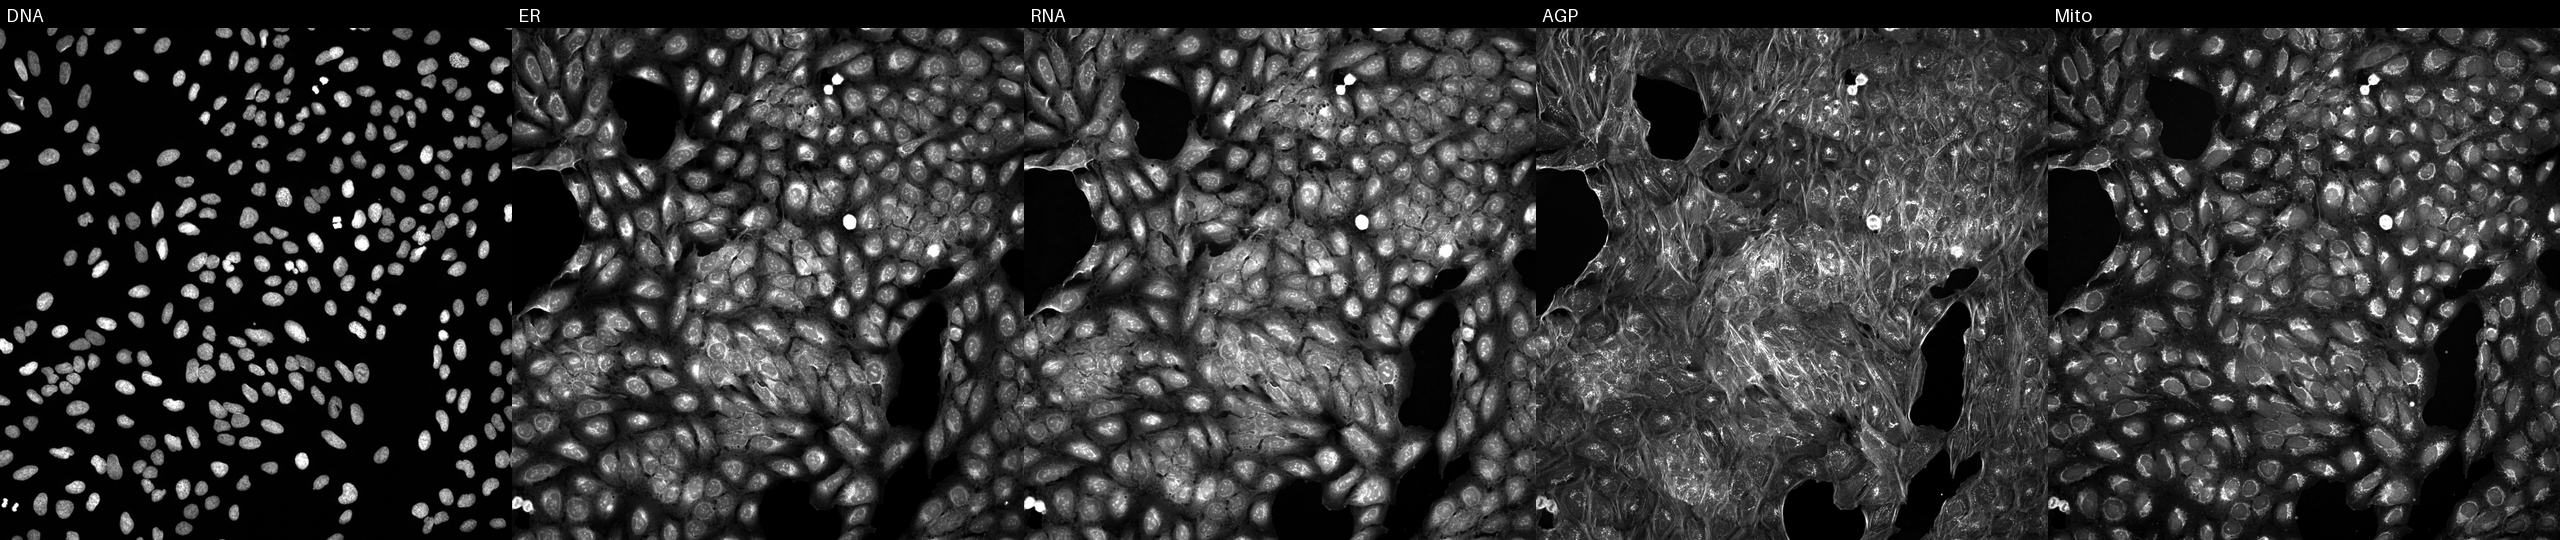
U2OS cells, Cell Painting assay, treated with a small-molecule compound [SMILES: CCCCCCCN(CC)CCCC(O)c1ccc(NS(C)(=O)=O)cc1] (JUMP id JCP2022_002206). Panels show, left to right, Hoechst 33342, concanavalin A, SYTO 14, phalloidin and WGA, MitoTracker. Each panel is percentile-stretched 16-bit fluorescence.